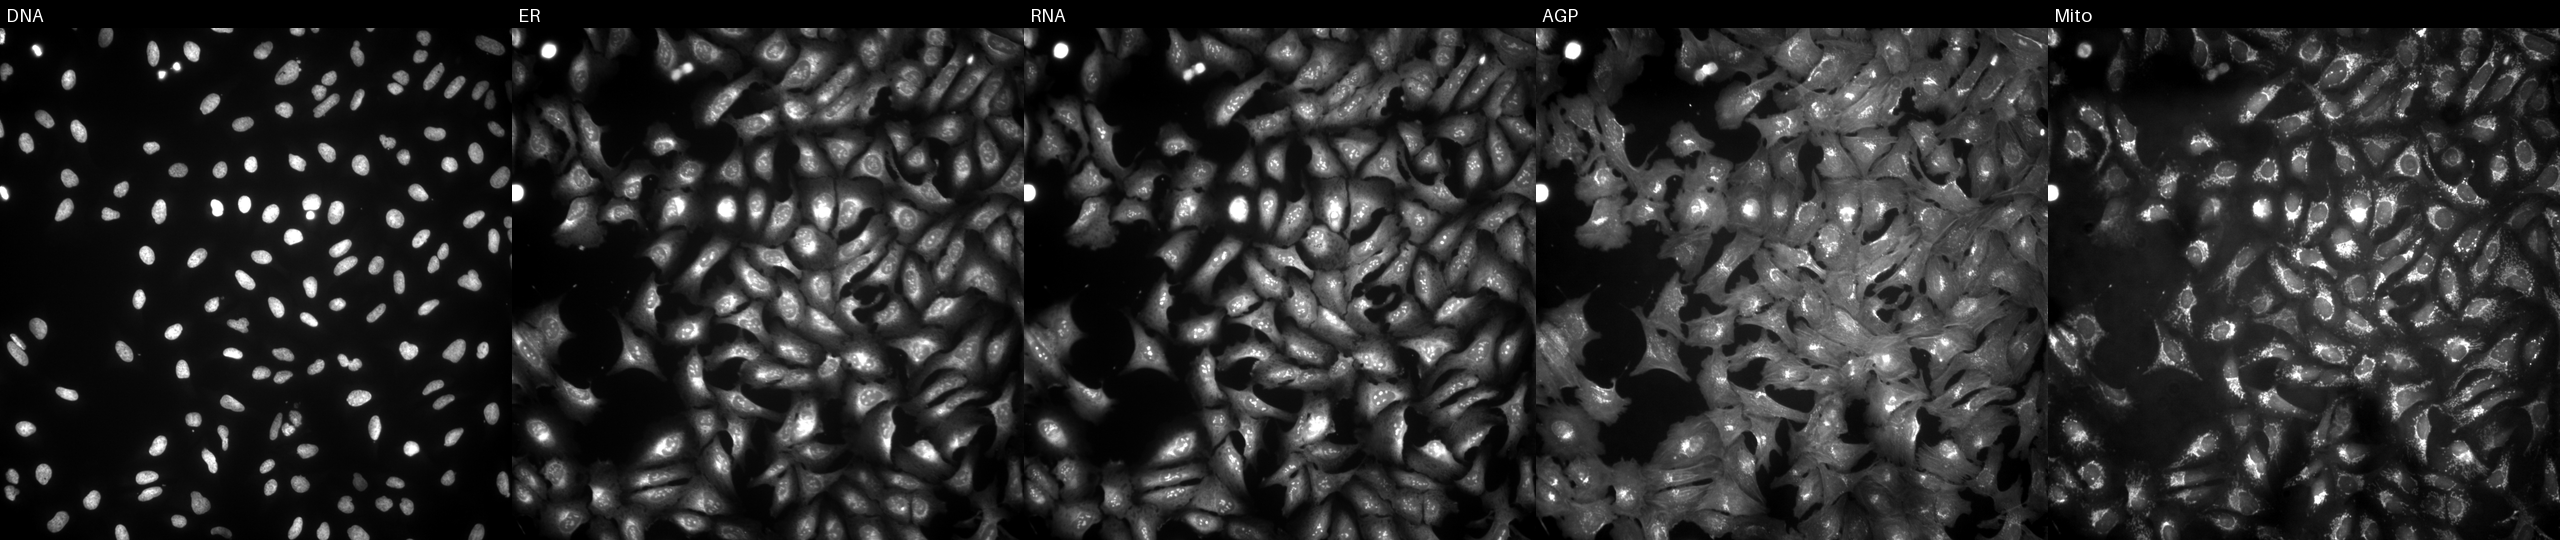
This image strip shows the five Cell Painting channels for a single field of U2OS cells transduced with an ORF construct for RHOBTB1 (JUMP id JCP2022_902121). Panels show, left to right, DNA, ER, RNA, AGP, and Mito.